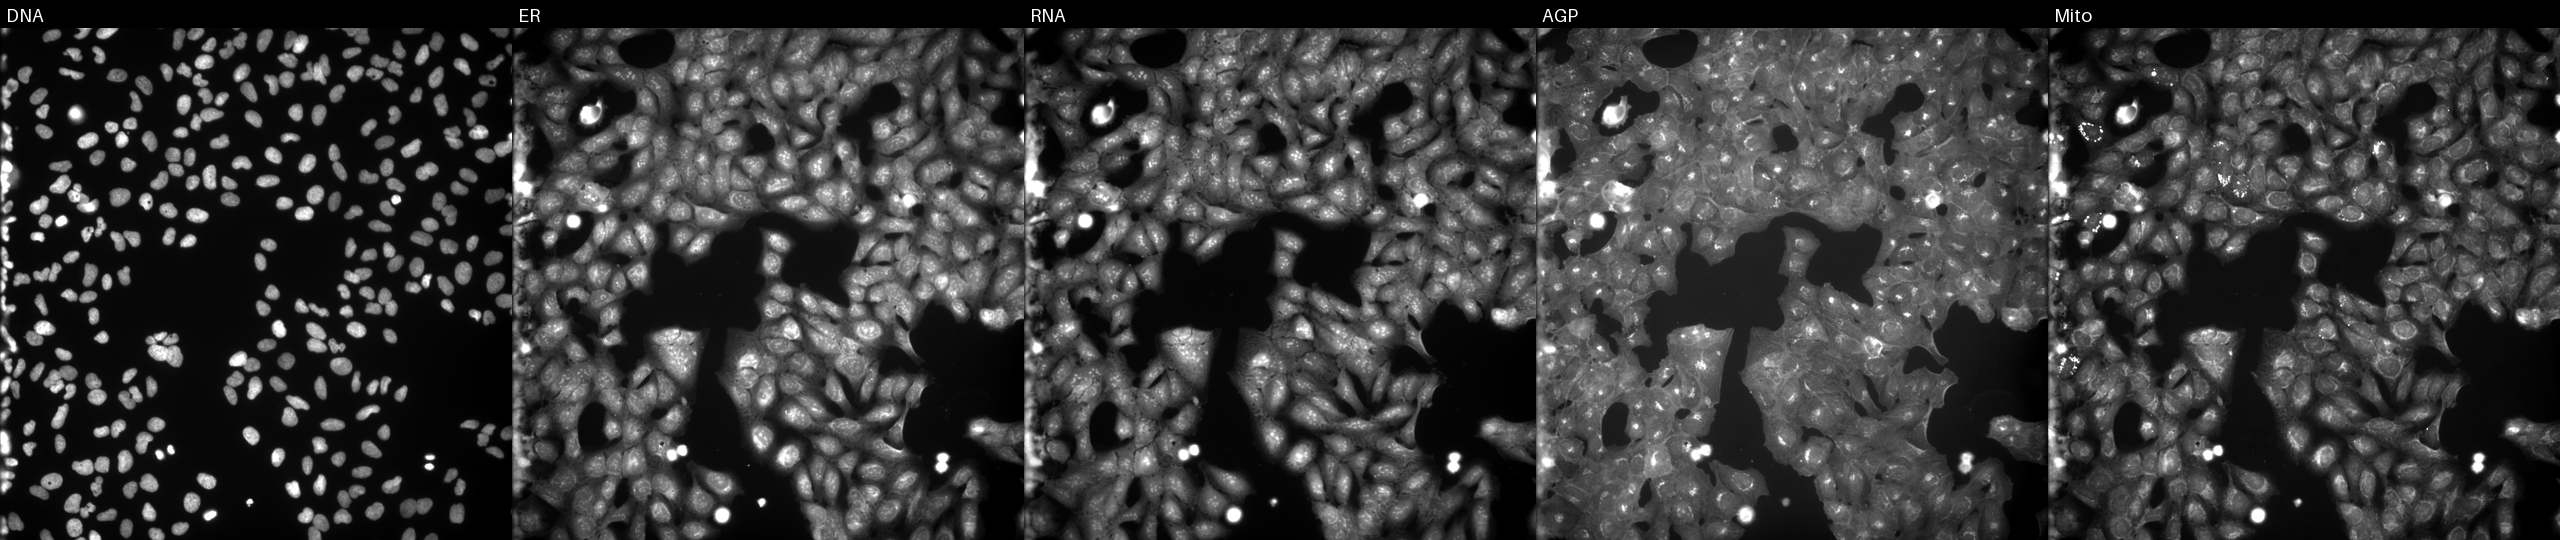
Panels show, left to right, DNA (nuclei); ER (endoplasmic reticulum); RNA (nucleoli and cytoplasmic RNA); AGP (actin cytoskeleton, Golgi, and plasma membrane); Mito (mitochondria). U2OS osteosarcoma cells treated with NVS-PAK1-1 (positive-control compound) (JUMP id JCP2022_064022). Cell Painting assay, JUMP-CP dataset.